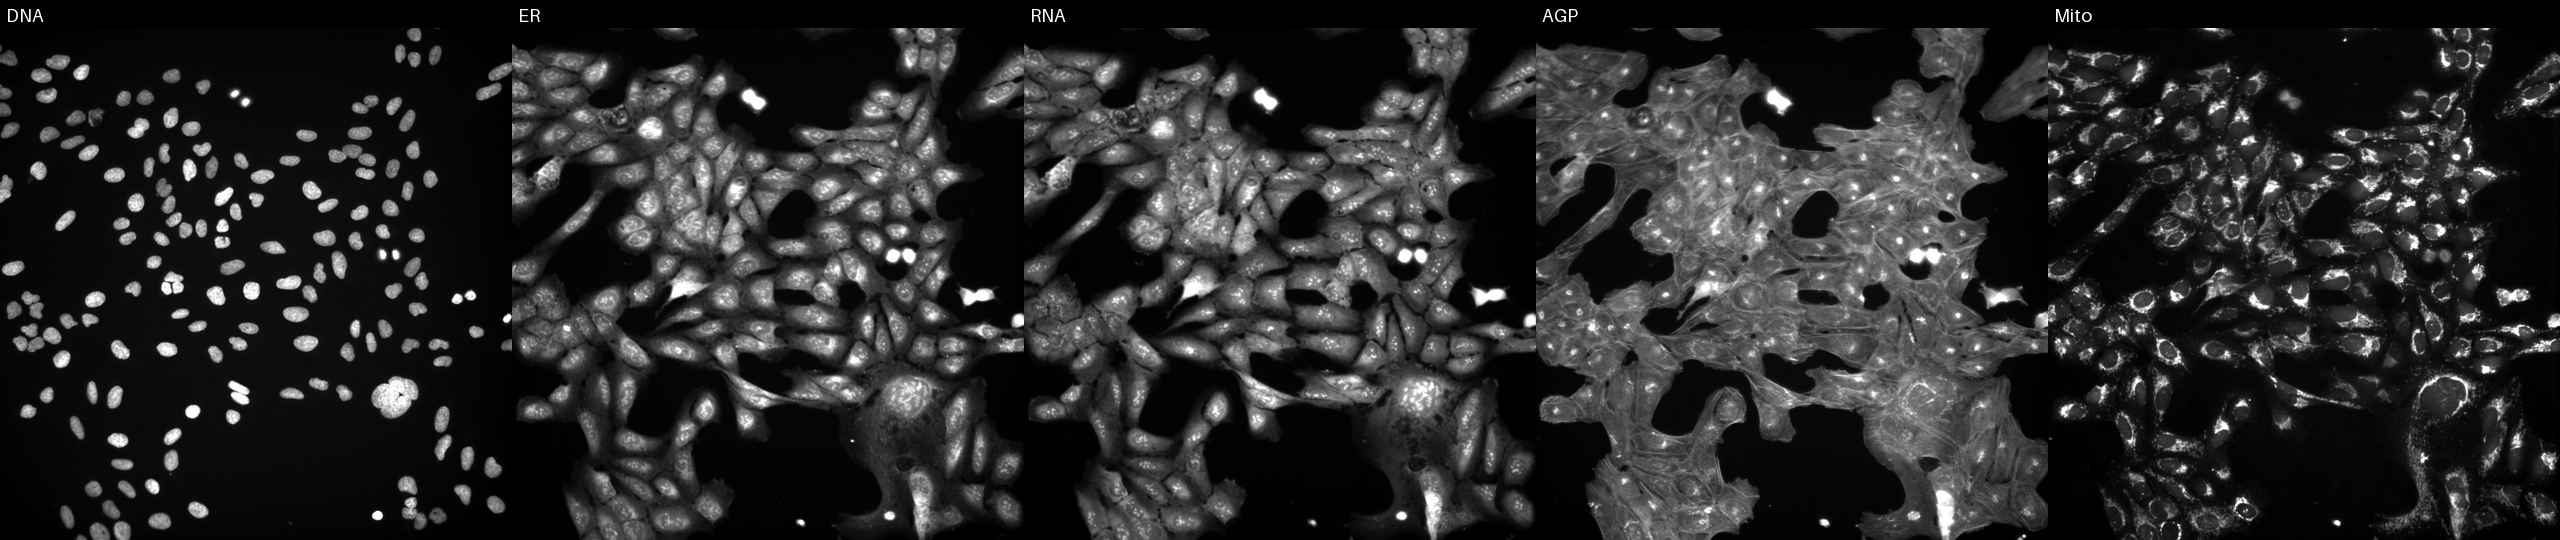
This image strip shows the five Cell Painting channels for a single field of U2OS cells treated with a small-molecule compound. The five panels, left to right, show Hoechst 33342, concanavalin A, SYTO 14, phalloidin and WGA, MitoTracker.